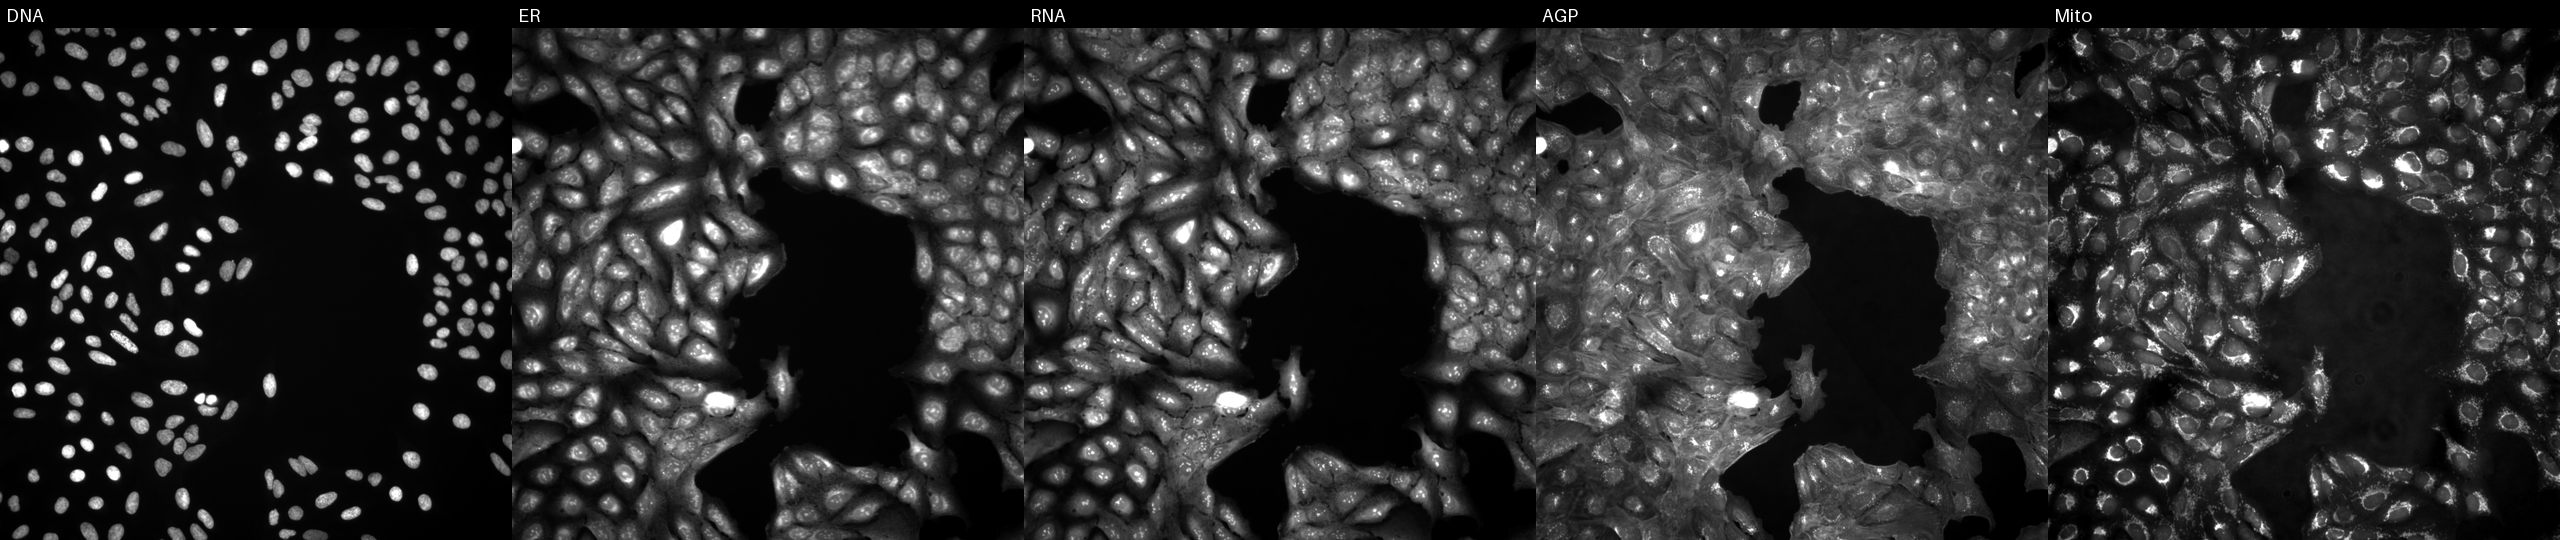
Five-channel Cell Painting image of U2OS cells in an empty control well (no perturbation). Panels show, left to right, Hoechst 33342, concanavalin A, SYTO 14, phalloidin and WGA, MitoTracker. Source 4, plate BR00123946, well B12.